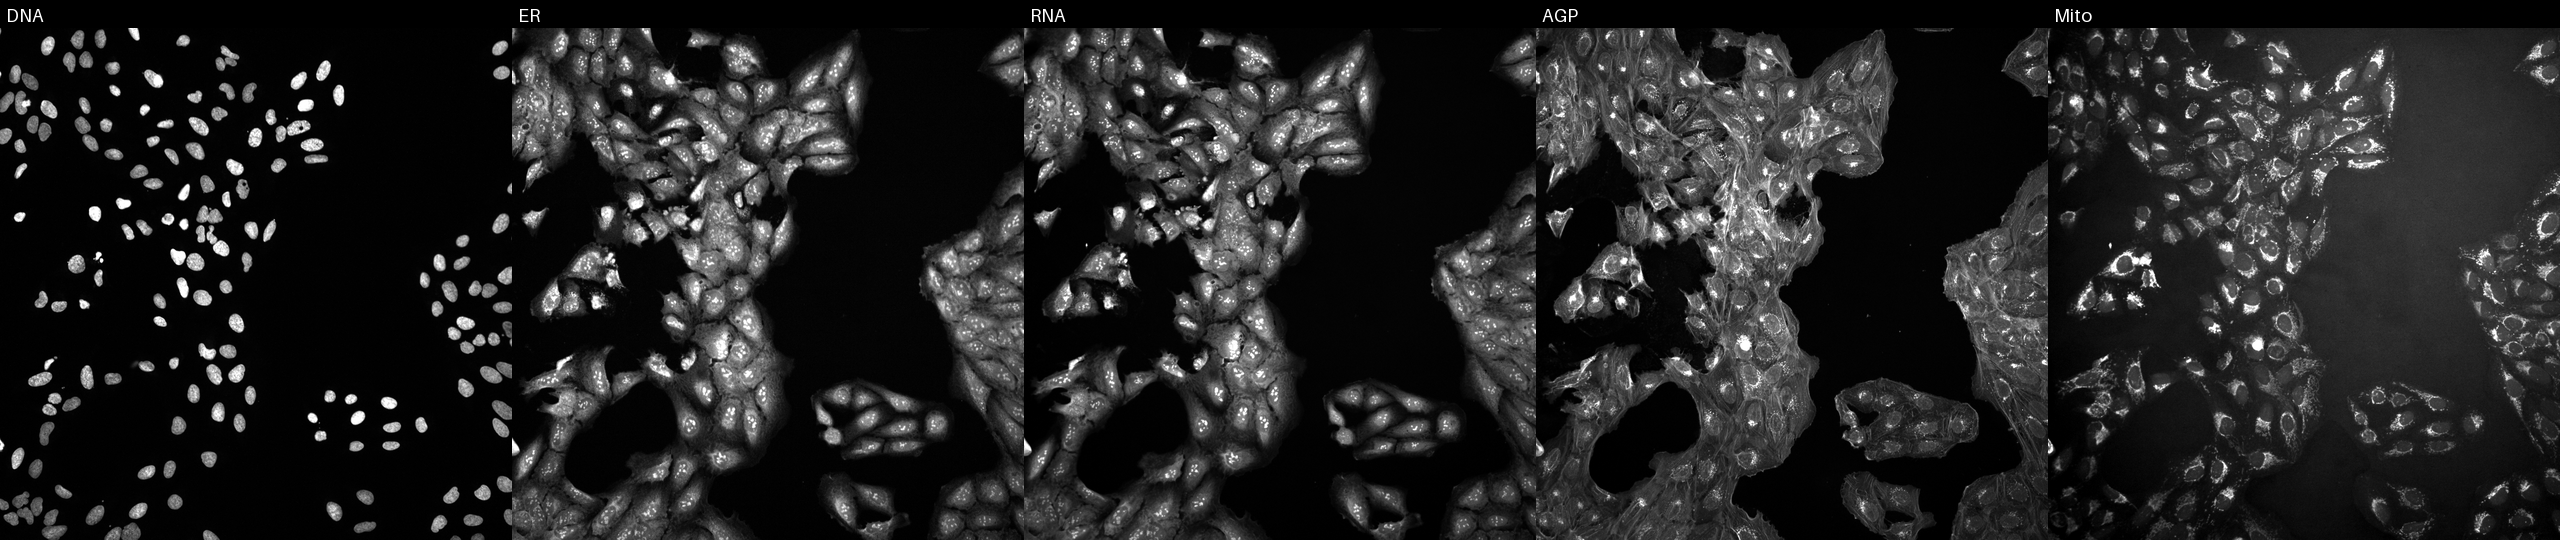
U2OS cells, Cell Painting assay, untreated (empty-well control). Channels (left→right): DNA, ER, RNA, AGP, and Mito. Each panel is percentile-stretched 16-bit fluorescence.